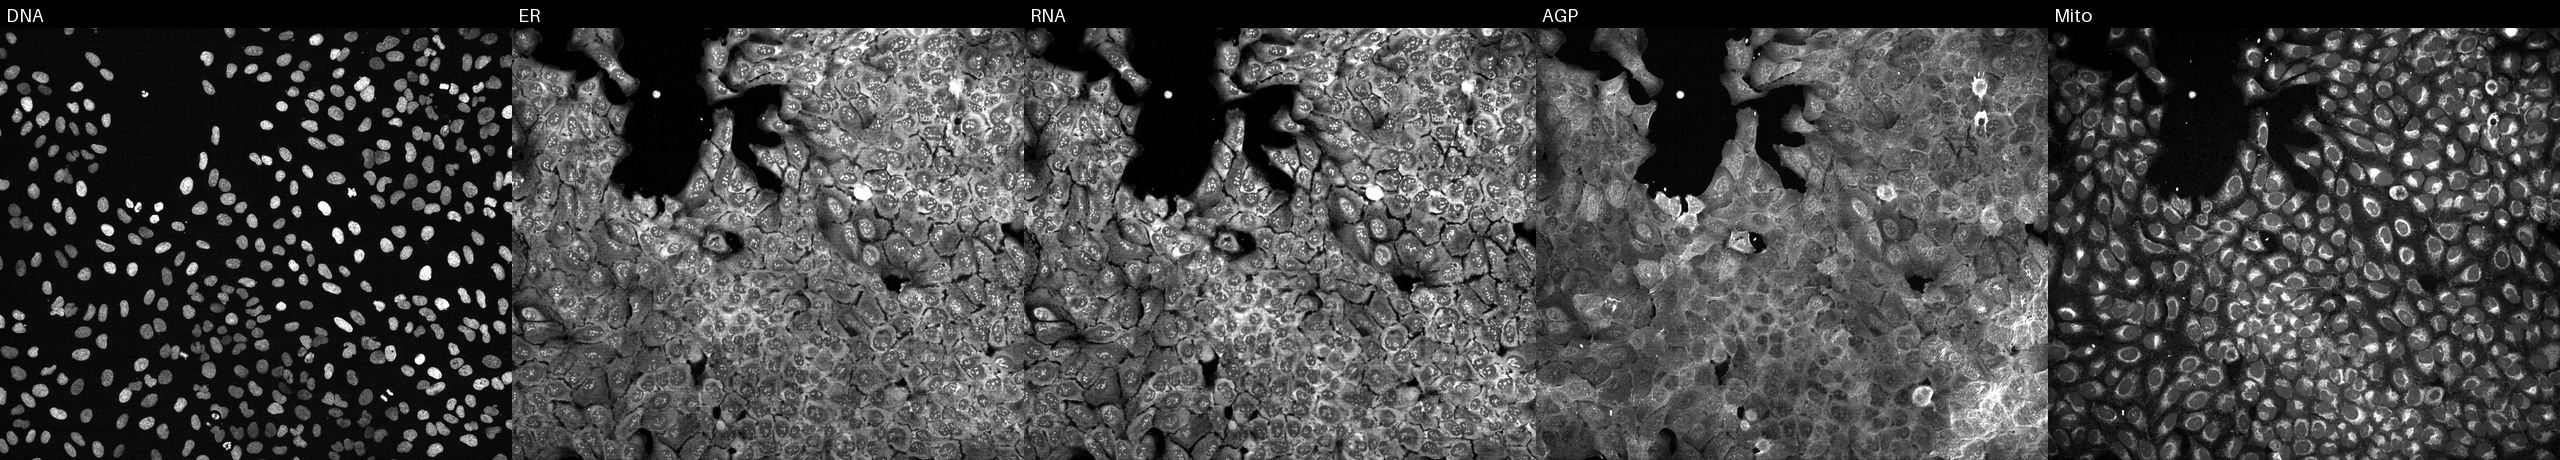
Five-channel Cell Painting image of U2OS cells CRISPR-edited to disrupt LIPF. From left to right: Hoechst 33342, concanavalin A, SYTO 14, phalloidin and WGA, MitoTracker.